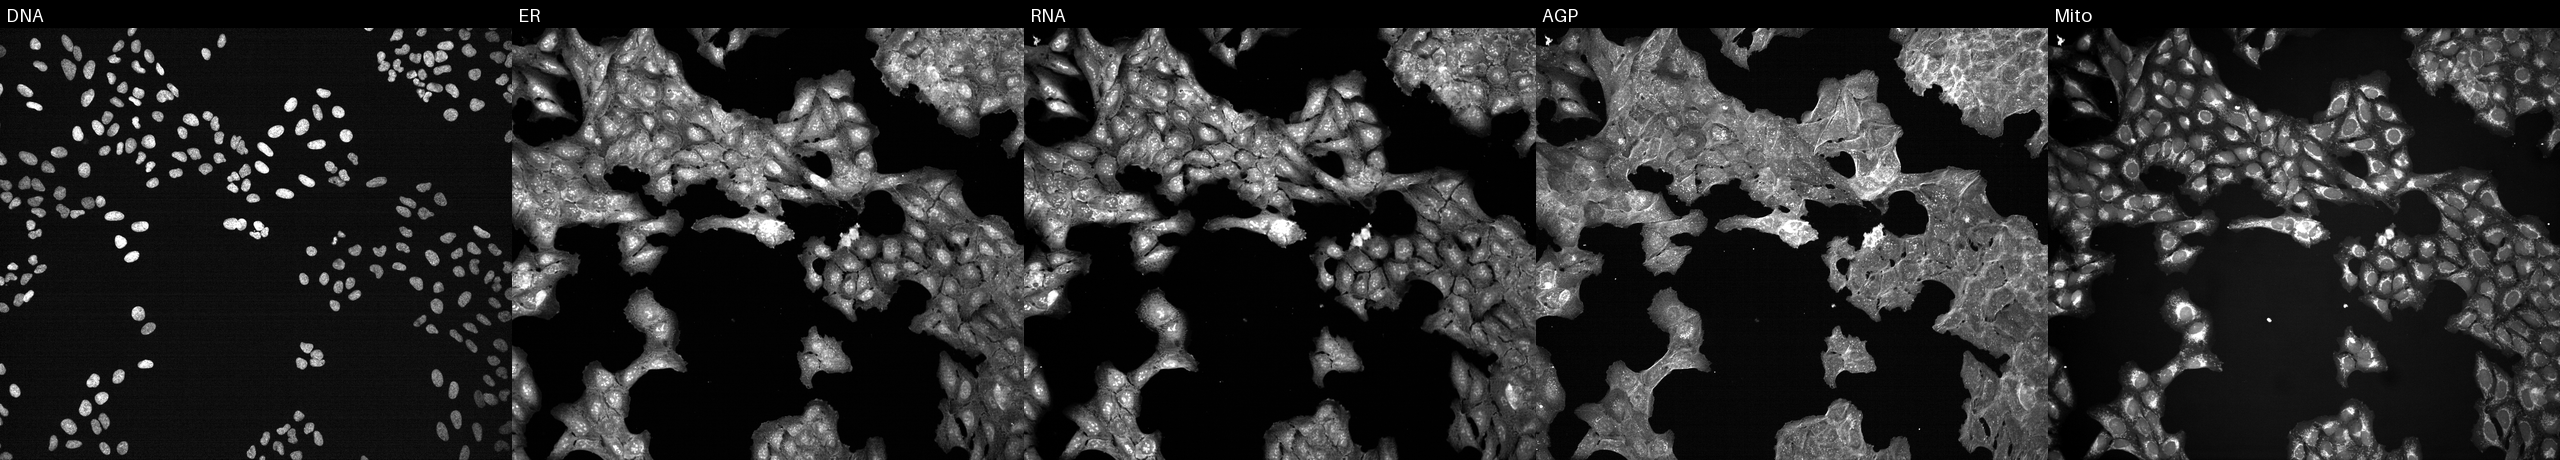
U2OS cells, Cell Painting assay, treated with DMSO vehicle only (negative control) (JUMP id JCP2022_033924). Panels show, left to right, DNA (nuclei); ER (endoplasmic reticulum); RNA (nucleoli and cytoplasmic RNA); AGP (actin cytoskeleton, Golgi, and plasma membrane); Mito (mitochondria). Each panel is percentile-stretched 16-bit fluorescence.